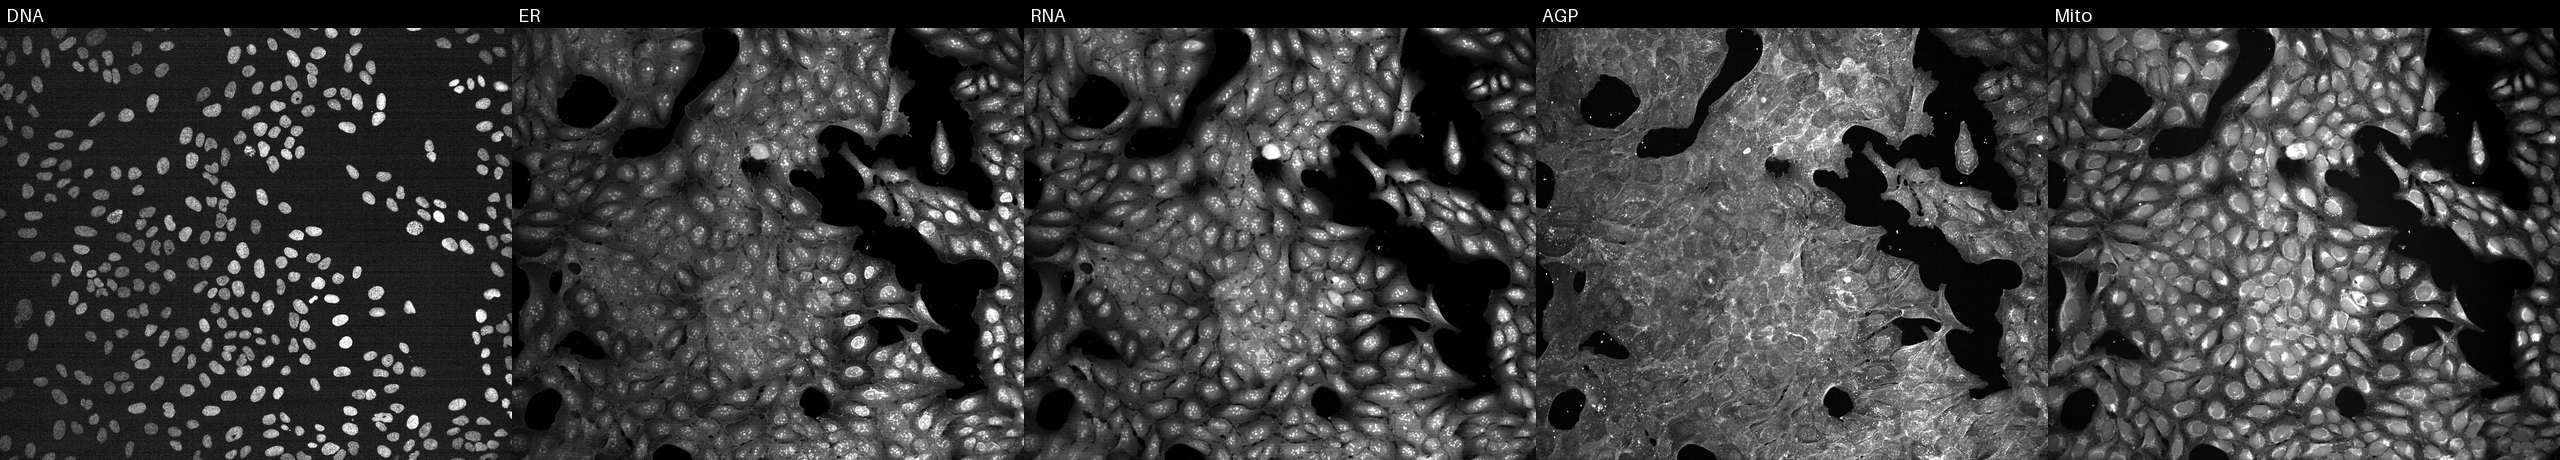
Five-channel Cell Painting image of U2OS cells treated with DMSO vehicle only (negative control) (JUMP id JCP2022_033924). Channels (left→right): Hoechst 33342, concanavalin A, SYTO 14, phalloidin and WGA, MitoTracker.